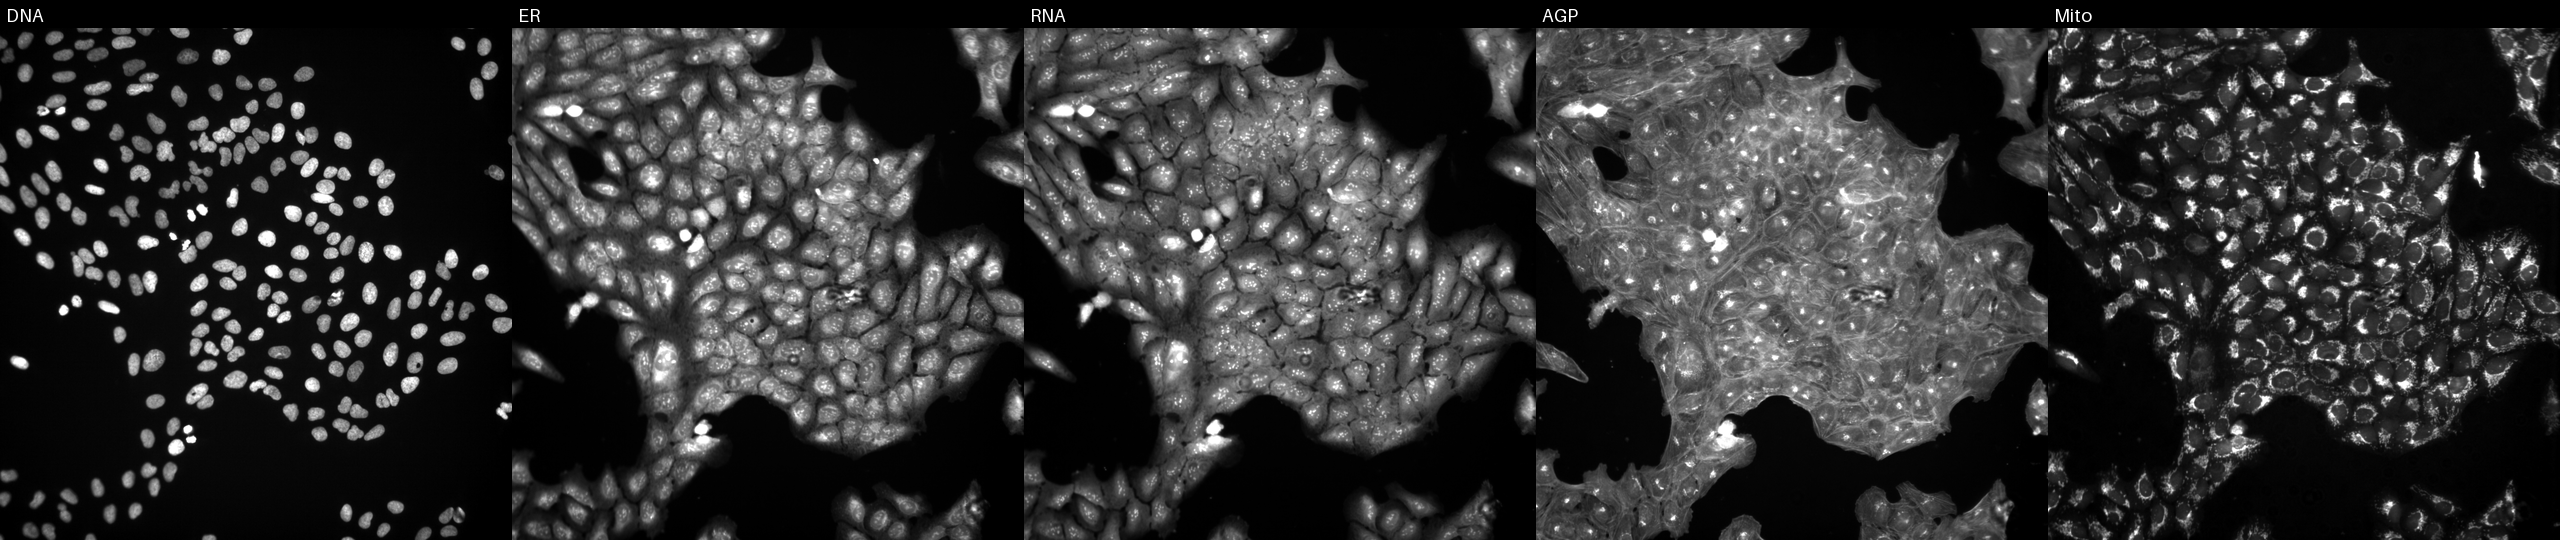
High-content fluorescence microscopy (Cell Painting). Cell line: U2OS. Perturbation: exposed to DMSO alone as a negative control (JUMP id JCP2022_033924). From left to right: DNA, ER, RNA, AGP, and Mito.